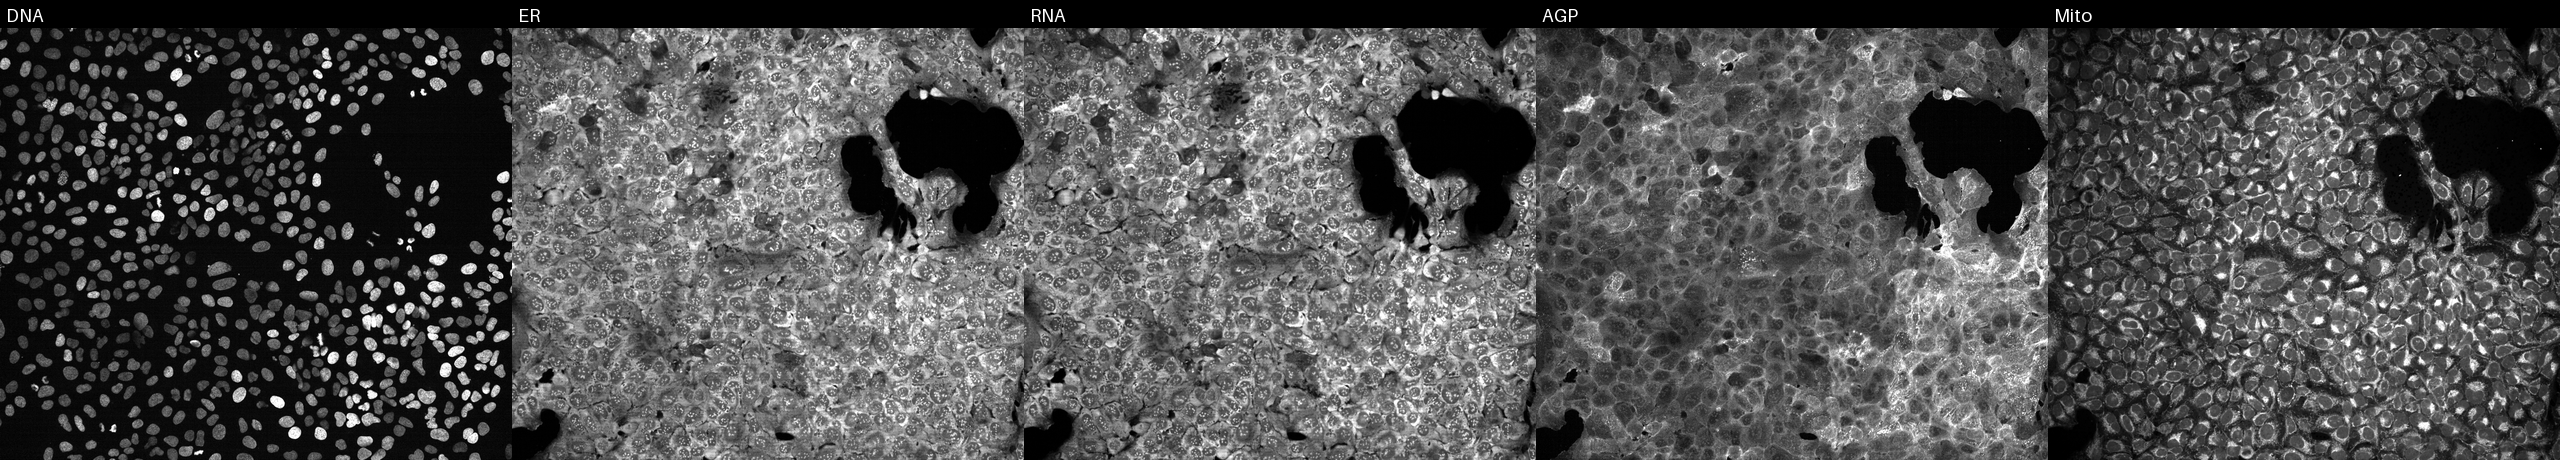
From left to right: DNA (nuclei); ER (endoplasmic reticulum); RNA (nucleoli and cytoplasmic RNA); AGP (actin cytoskeleton, Golgi, and plasma membrane); Mito (mitochondria). U2OS osteosarcoma cells treated with LY2109761 (positive-control compound). Cell Painting assay, JUMP-CP dataset. Source 13, plate CP-CC9-R2-02, well E01.